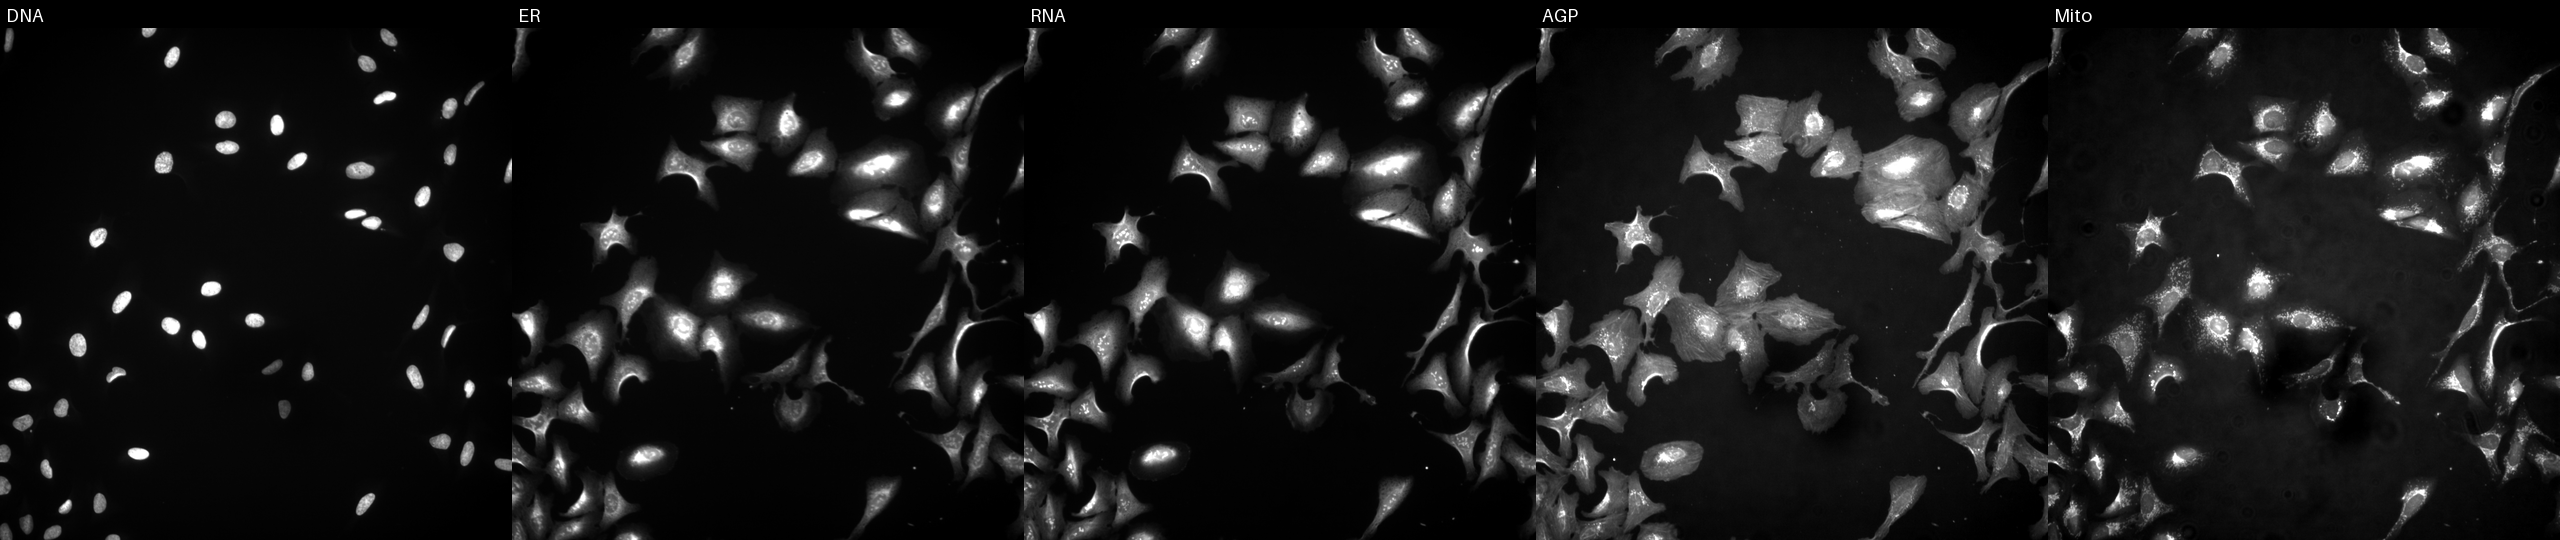
This image strip shows the five Cell Painting channels for a single field of U2OS cells untreated (empty-well control). Panels show, left to right, Hoechst 33342, concanavalin A, SYTO 14, phalloidin and WGA, MitoTracker.